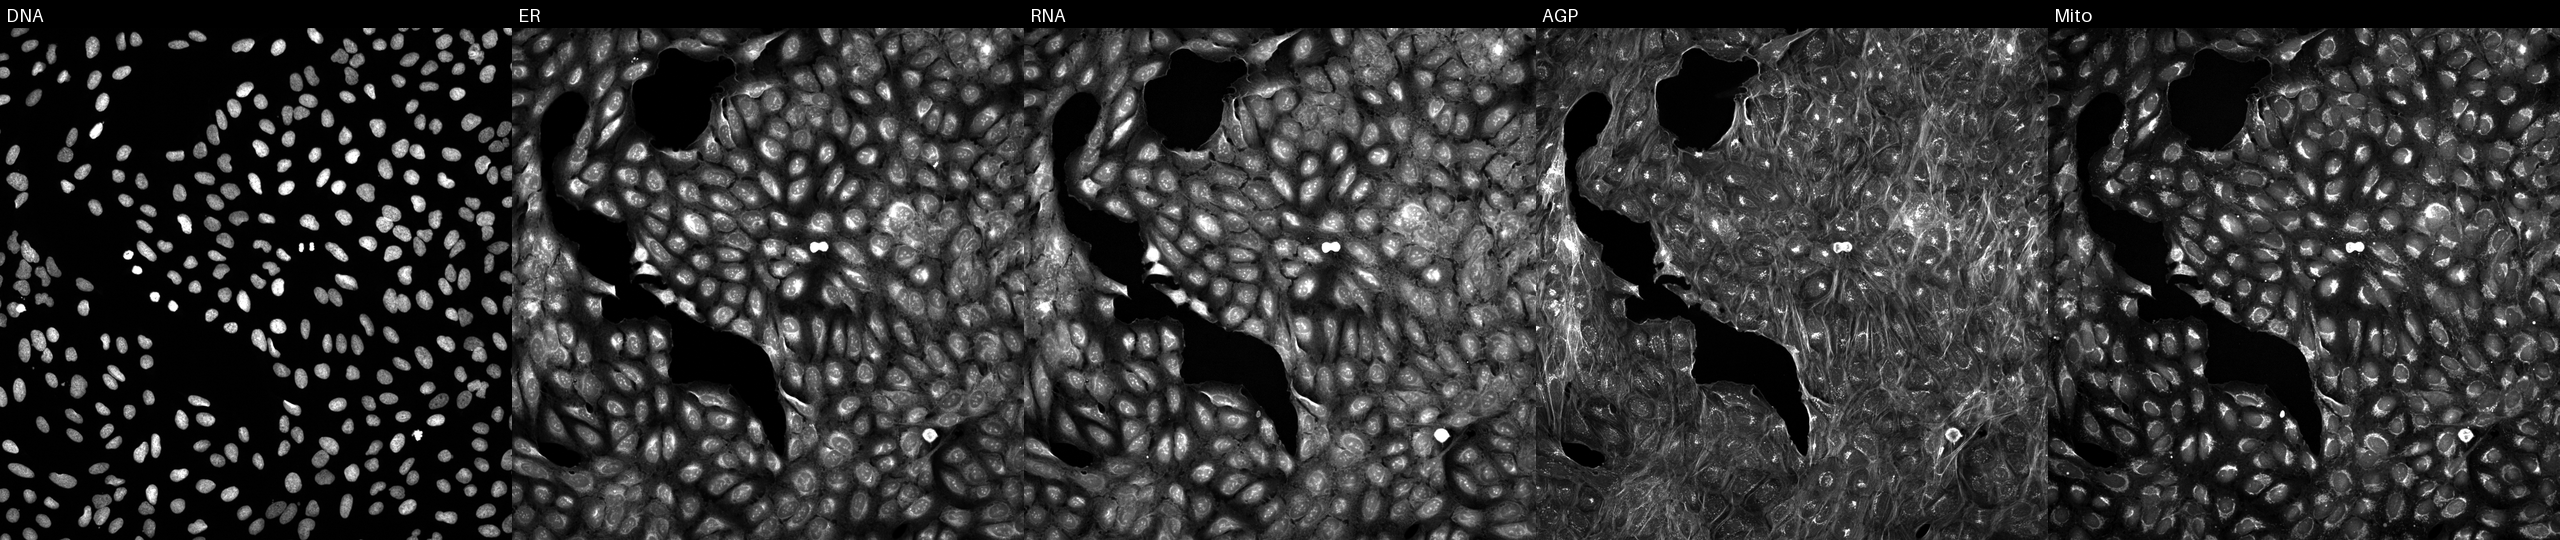
This image strip shows the five Cell Painting channels for a single field of U2OS cells treated with a small-molecule compound (JUMP id JCP2022_028032). The five panels, left to right, show Hoechst 33342, concanavalin A, SYTO 14, phalloidin and WGA, MitoTracker.